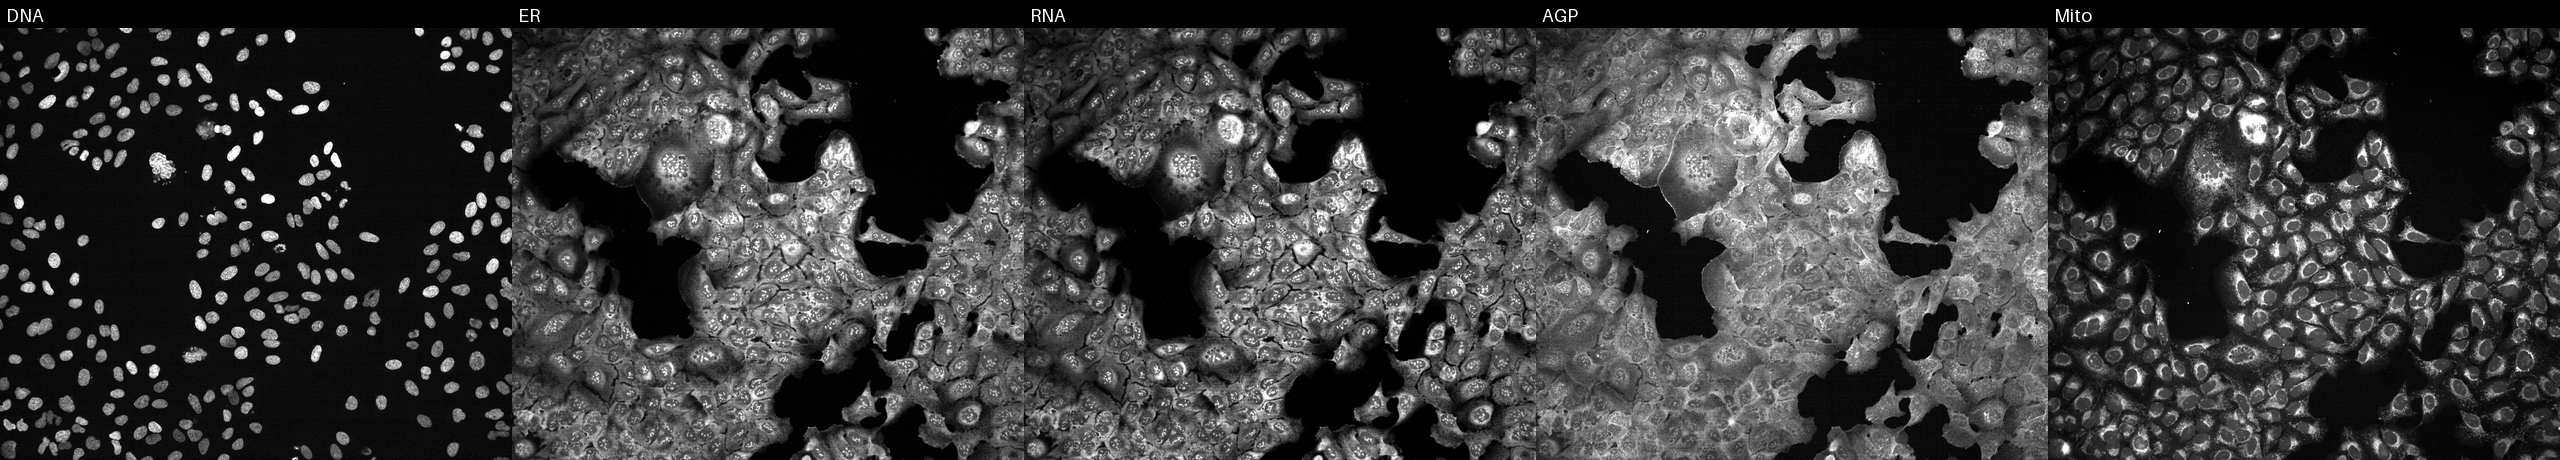
U2OS cells, Cell Painting assay, CRISPR-edited to disrupt ATP13A5. The five panels, left to right, show DNA, ER, RNA, AGP, and Mito. Each panel is percentile-stretched 16-bit fluorescence. Source 13, plate CP-CC9-R3-02, well M13.